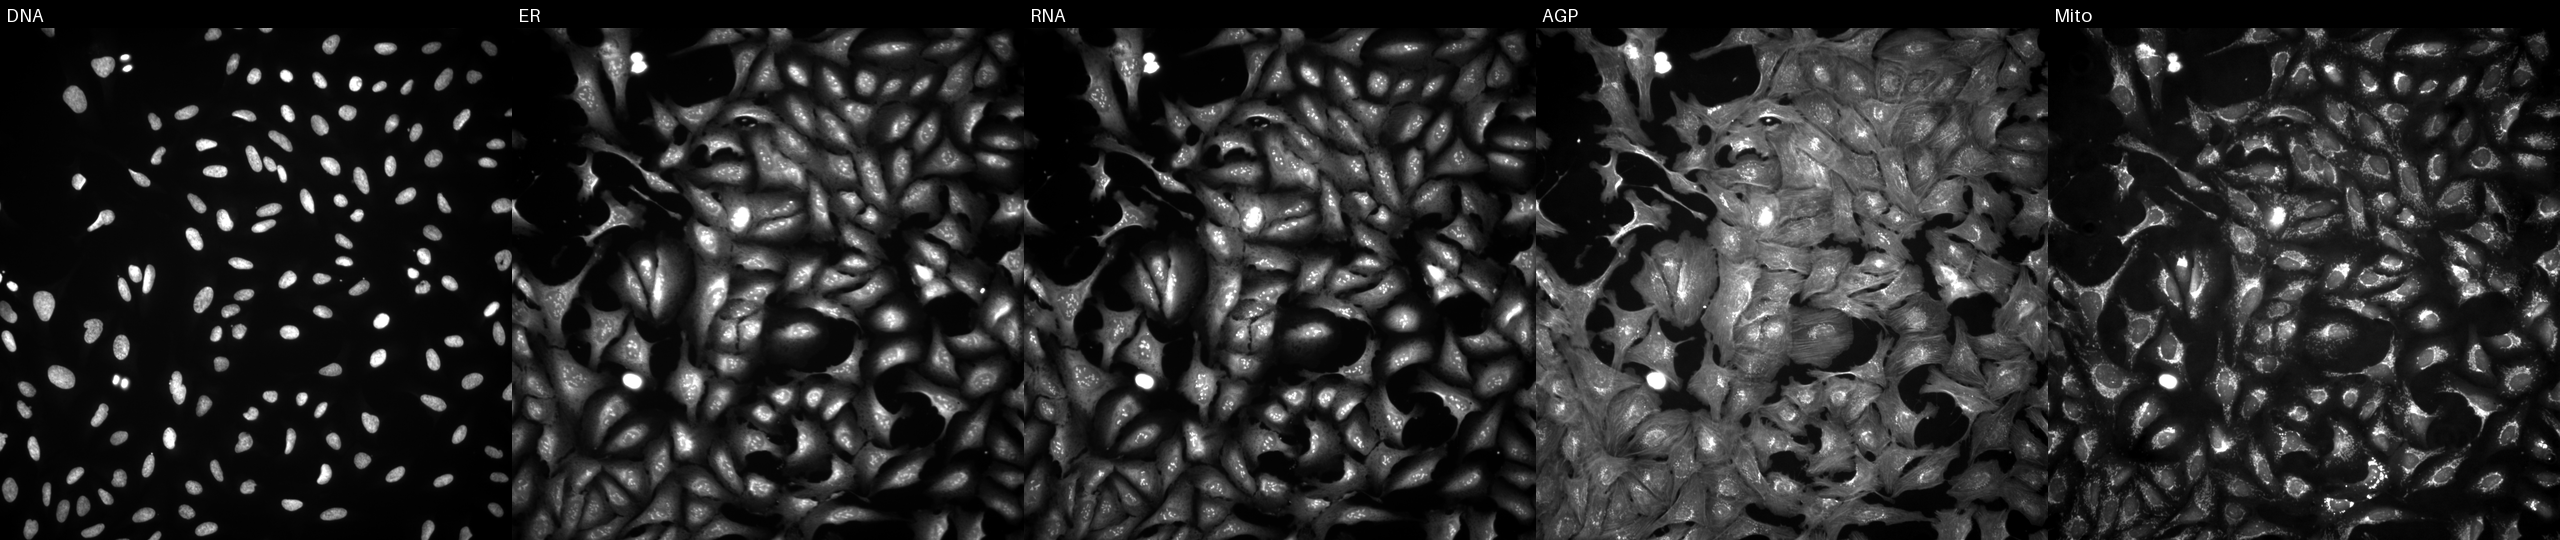
JUMP Cell Painting — ORF plate. U2OS cells overexpressing MLN via ORF transduction (JUMP id JCP2022_906164). Channels (left→right): DNA (nuclei); ER (endoplasmic reticulum); RNA (nucleoli and cytoplasmic RNA); AGP (actin cytoskeleton, Golgi, and plasma membrane); Mito (mitochondria).